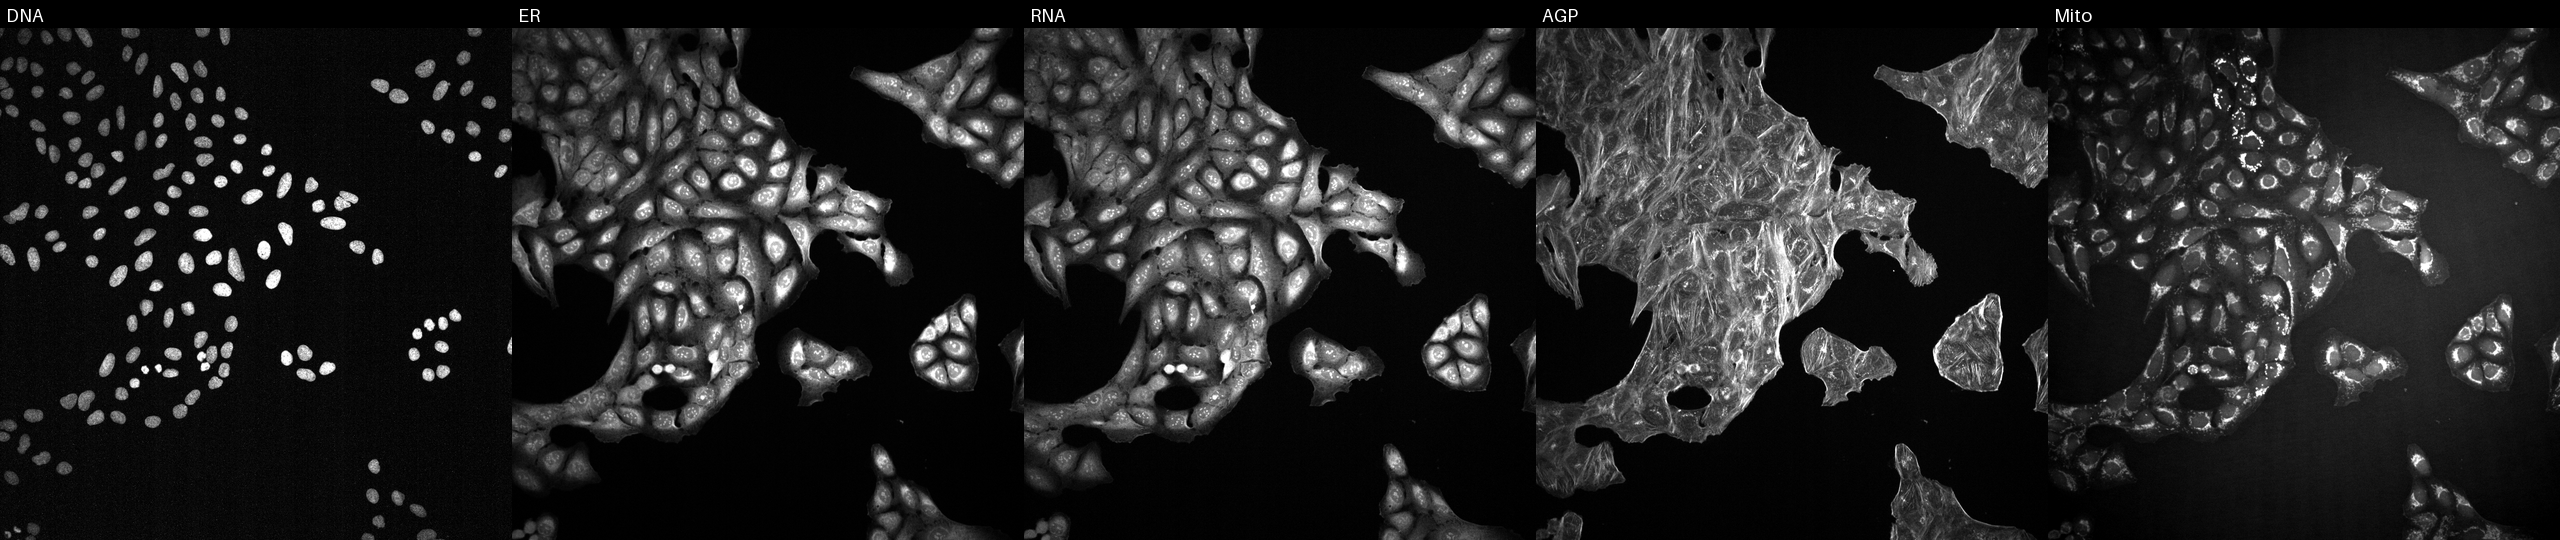
High-content fluorescence microscopy (Cell Painting). Cell line: U2OS. Perturbation: exposed to a small-molecule compound (InChIKey BCZUAADEACICHN-UHFFFAOYSA-N). From left to right: DNA (nuclei); ER (endoplasmic reticulum); RNA (nucleoli and cytoplasmic RNA); AGP (actin cytoskeleton, Golgi, and plasma membrane); Mito (mitochondria).